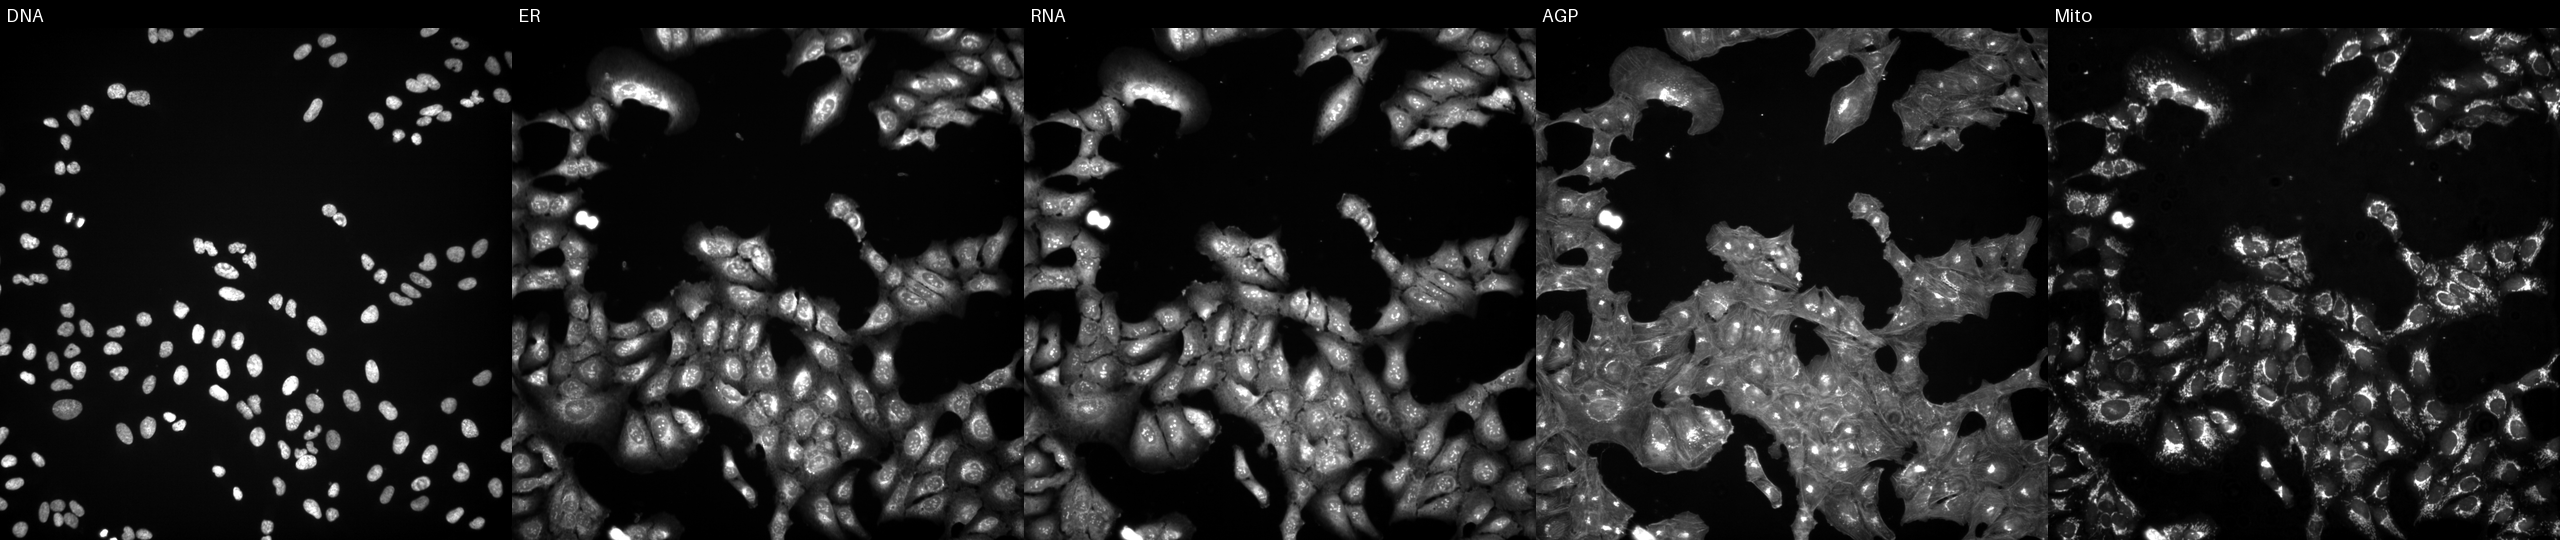
High-content fluorescence microscopy (Cell Painting). Cell line: U2OS. Perturbation: perturbed with a small-molecule compound (JUMP id JCP2022_040126). Panels show, left to right, DNA (nuclei); ER (endoplasmic reticulum); RNA (nucleoli and cytoplasmic RNA); AGP (actin cytoskeleton, Golgi, and plasma membrane); Mito (mitochondria). Source 3, plate BR5867a3, well O09.